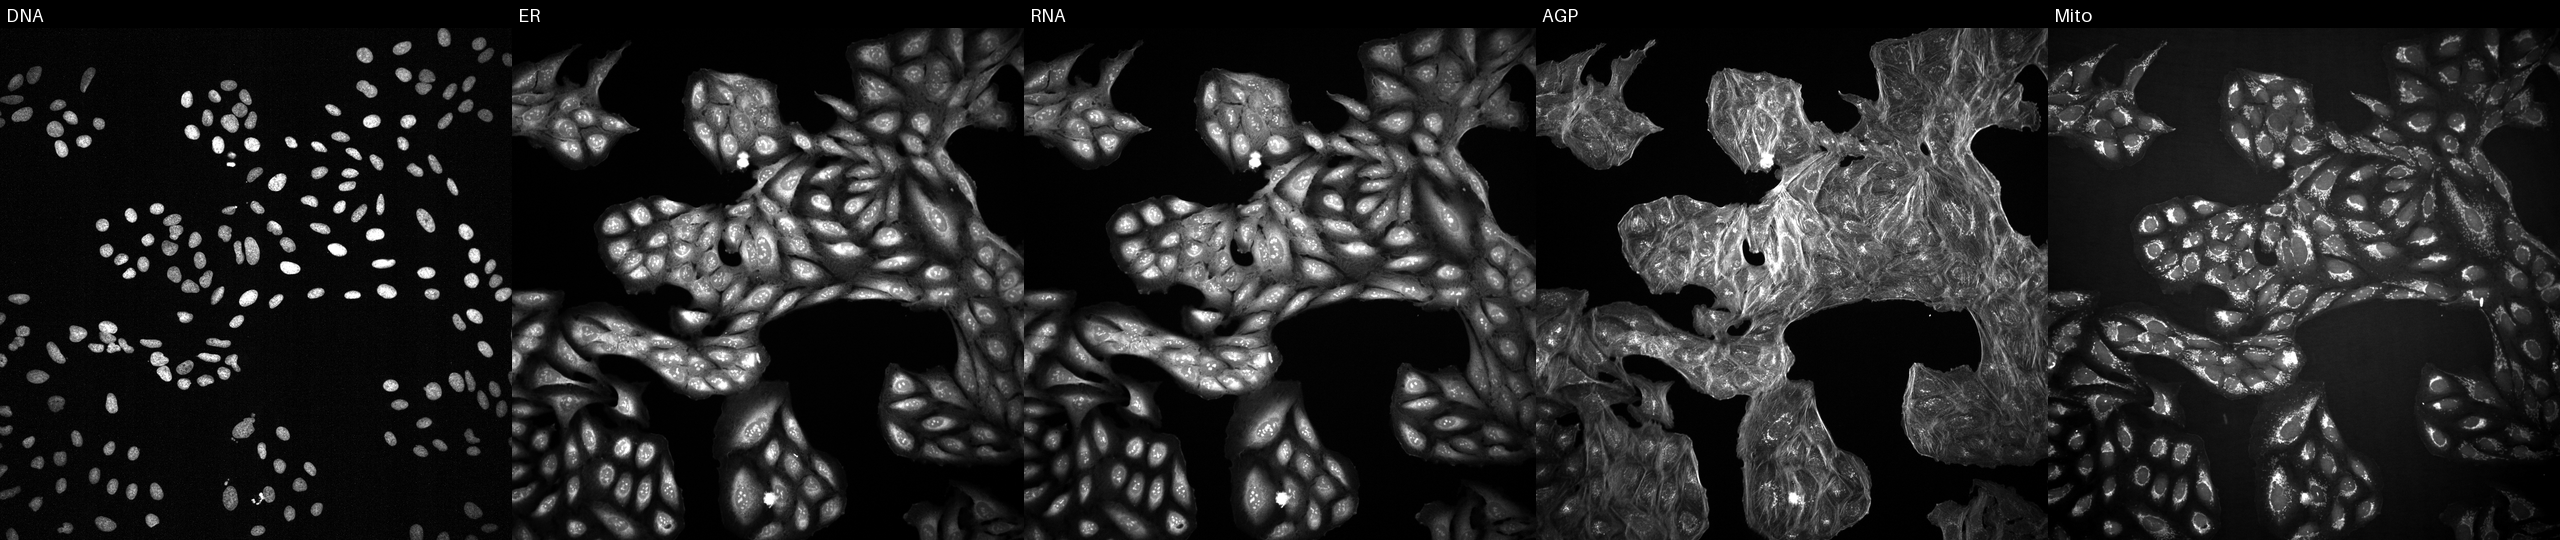
High-content fluorescence microscopy (Cell Painting). Cell line: U2OS. Perturbation: exposed to a small-molecule compound (InChIKey XQYASZNUFDVMFH-UHFFFAOYSA-N). Panels show, left to right, DNA (nuclei); ER (endoplasmic reticulum); RNA (nucleoli and cytoplasmic RNA); AGP (actin cytoskeleton, Golgi, and plasma membrane); Mito (mitochondria). Source 2, plate 1053600674, well C01.